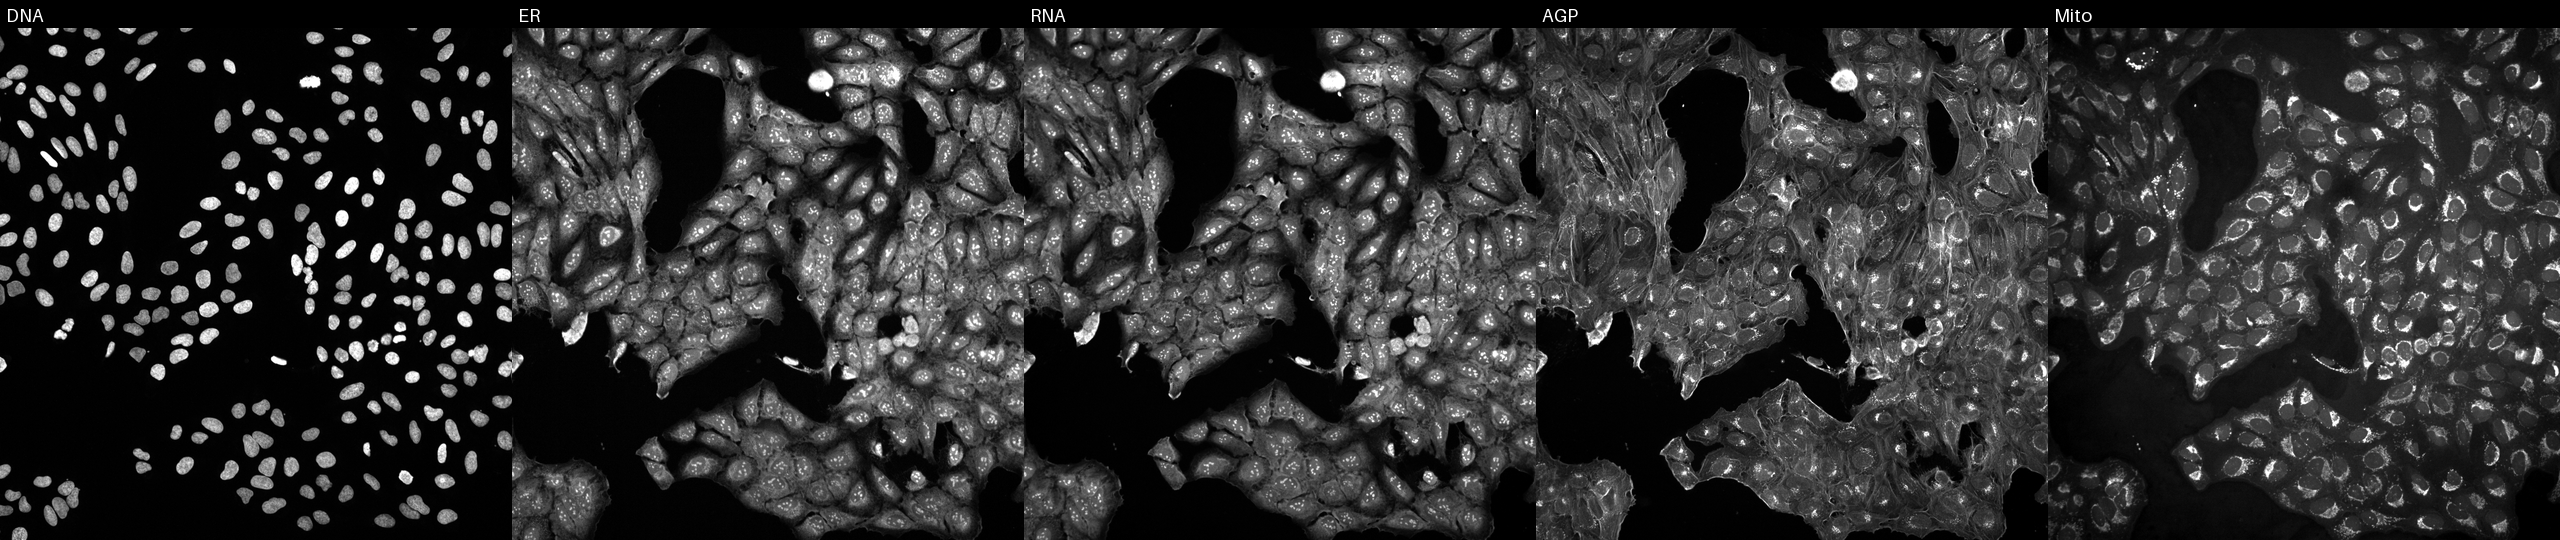
JUMP Cell Painting — COMPOUND plate. U2OS cells in an empty control well (no perturbation). Panels show, left to right, DNA (nuclei); ER (endoplasmic reticulum); RNA (nucleoli and cytoplasmic RNA); AGP (actin cytoskeleton, Golgi, and plasma membrane); Mito (mitochondria).